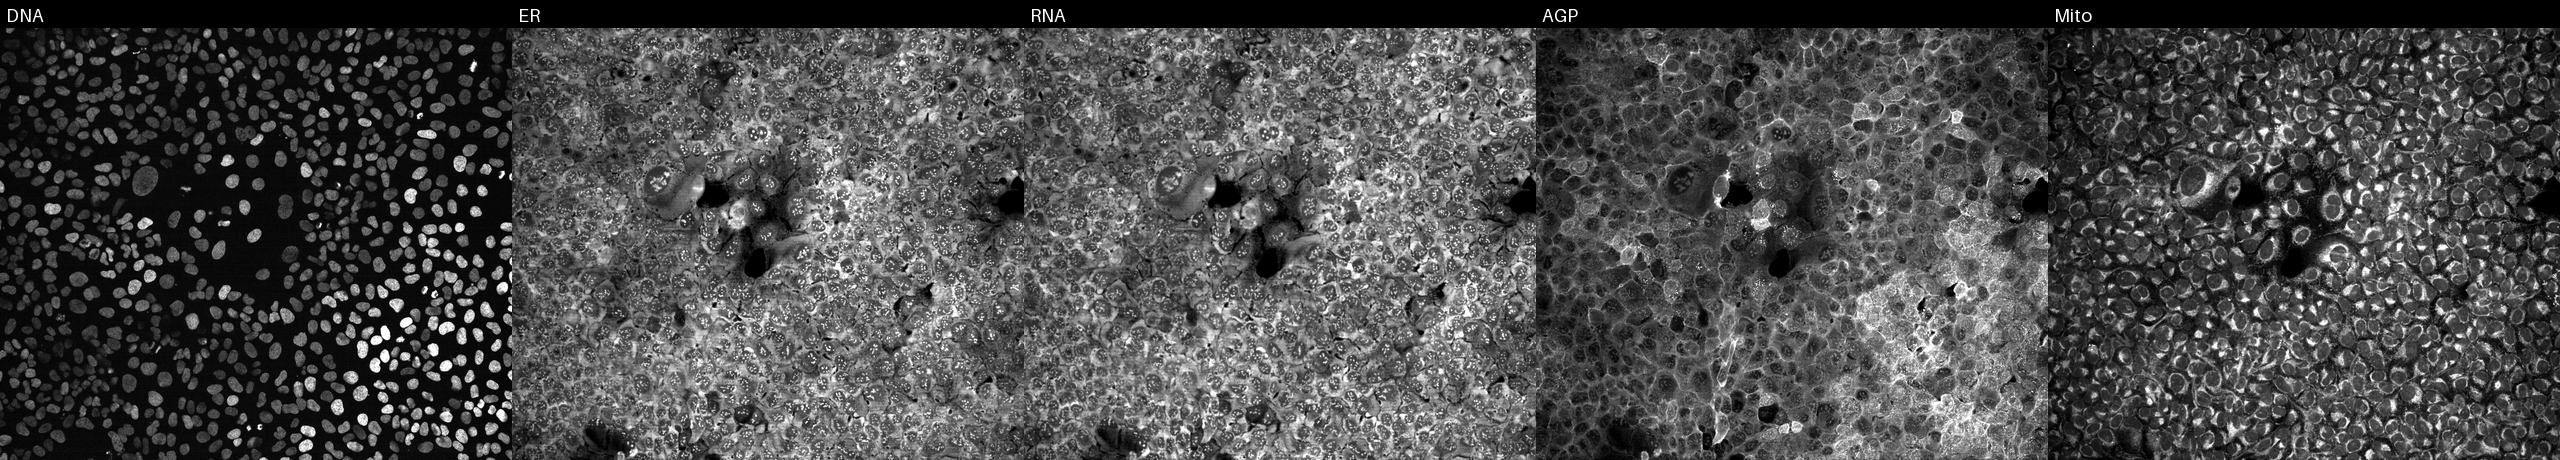
This image strip shows the five Cell Painting channels for a single field of U2OS cells treated with LY2109761 (positive-control compound) (JUMP id JCP2022_035095). Channels (left→right): DNA, ER, RNA, AGP, and Mito.